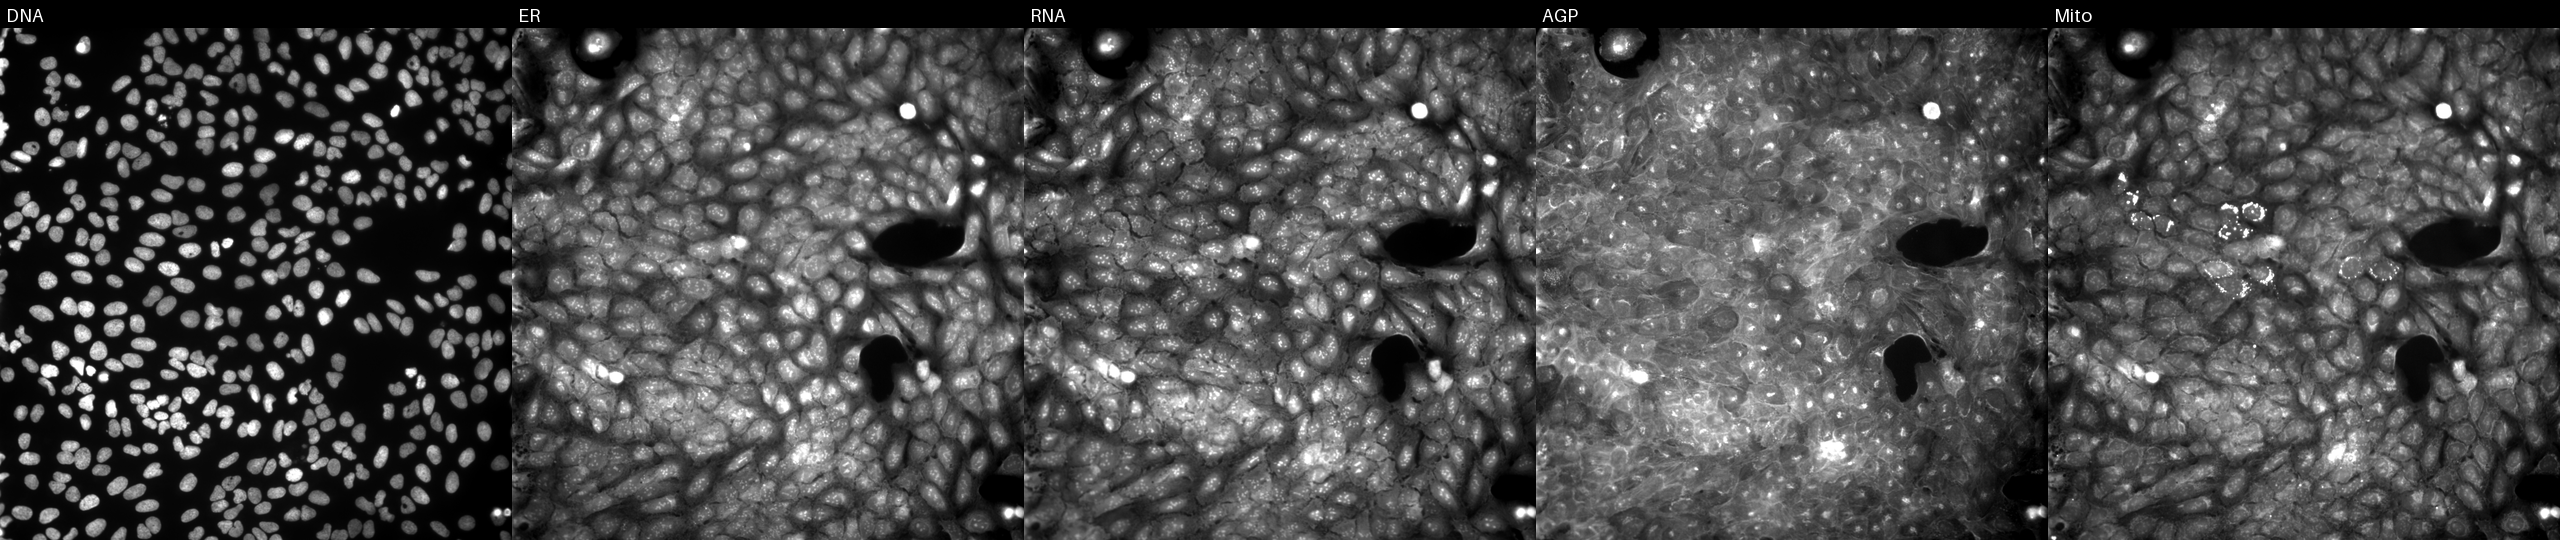
JUMP Cell Painting — COMPOUND plate. U2OS cells perturbed with a small-molecule compound [SMILES: O=C(CN(Cc1ccc(Br)cc1)S(=O)(=O)c1ccccc1)NCc1cccnc1] (JUMP id JCP2022_087616). From left to right: DNA (nuclei); ER (endoplasmic reticulum); RNA (nucleoli and cytoplasmic RNA); AGP (actin cytoskeleton, Golgi, and plasma membrane); Mito (mitochondria).